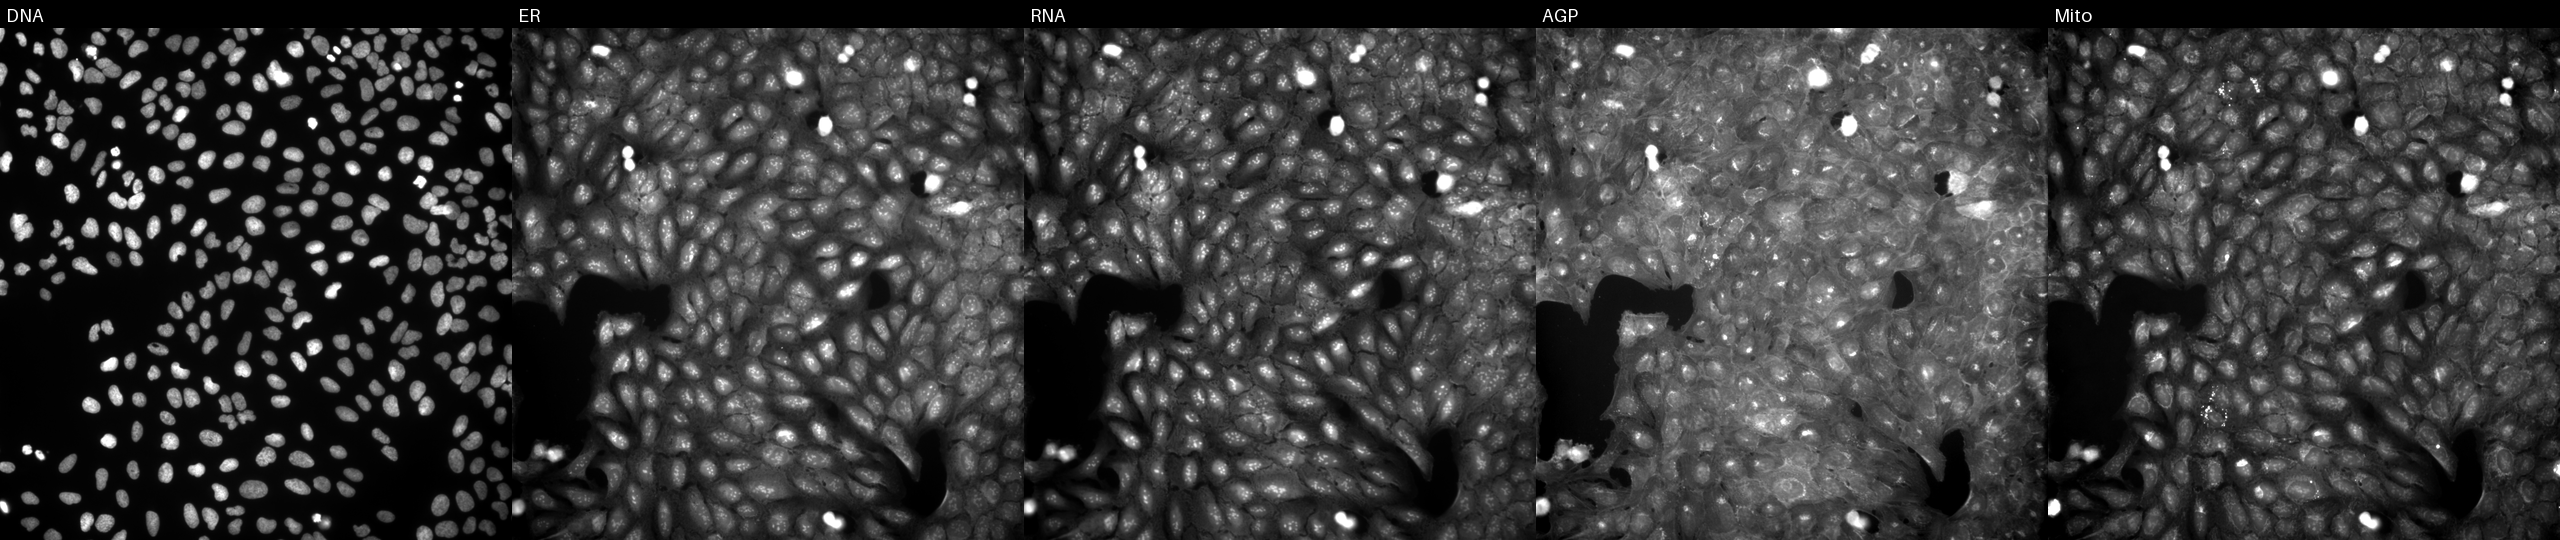
This image strip shows the five Cell Painting channels for a single field of U2OS cells perturbed with a small-molecule compound. Panels show, left to right, Hoechst 33342, concanavalin A, SYTO 14, phalloidin and WGA, MitoTracker. Source 9, plate GR00003381, well L22.